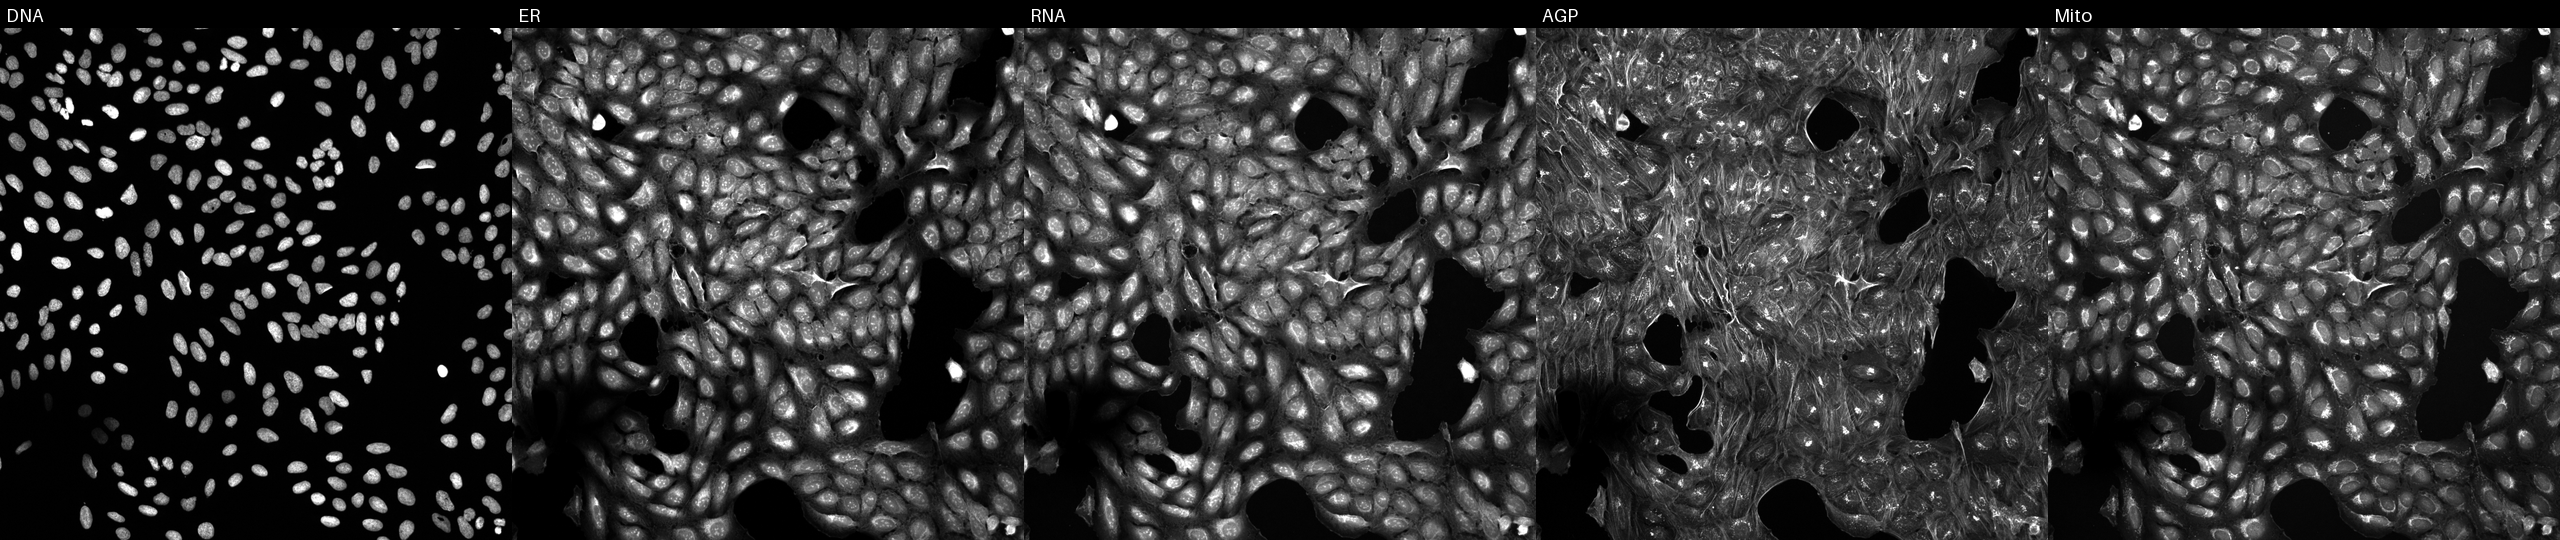
JUMP Cell Painting — COMPOUND plate. U2OS cells treated with a small-molecule compound (InChIKey XAMQPAKUARBBEN-UHFFFAOYSA-N) [SMILES: CCn1cnnc1C1CCCN(c2nc(OC)ncc2Cl)C1] (JUMP id JCP2022_102384). Channels (left→right): Hoechst 33342, concanavalin A, SYTO 14, phalloidin and WGA, MitoTracker.